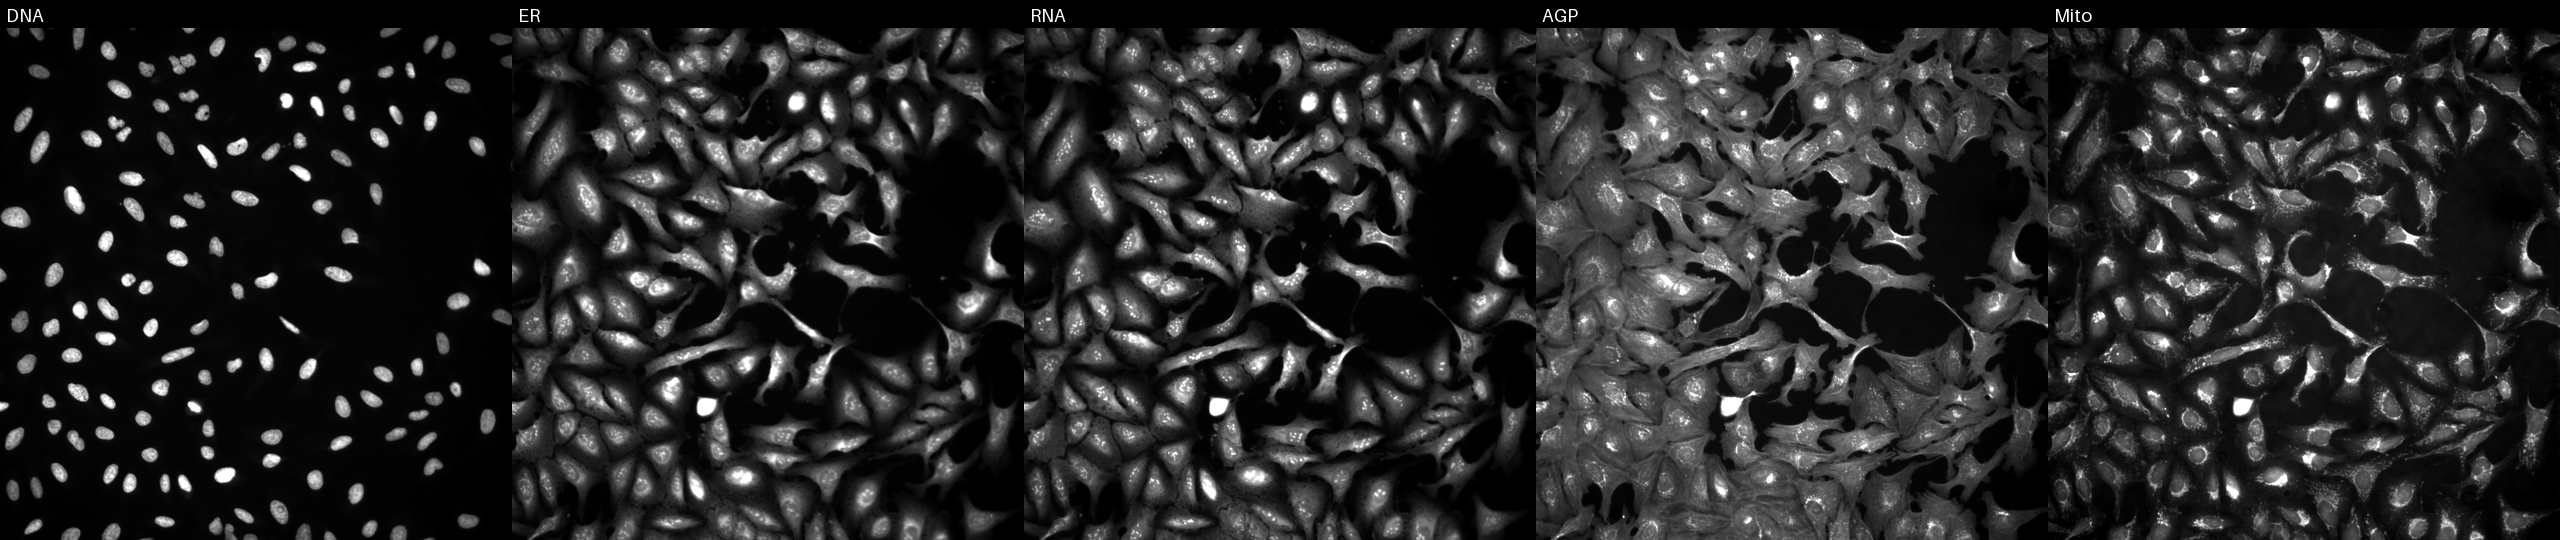
From left to right: DNA (nuclei); ER (endoplasmic reticulum); RNA (nucleoli and cytoplasmic RNA); AGP (actin cytoskeleton, Golgi, and plasma membrane); Mito (mitochondria). U2OS osteosarcoma cells with CDK17 overexpressed (ORF). Cell Painting assay, JUMP-CP dataset. Source 4, plate BR00123945, well L19.